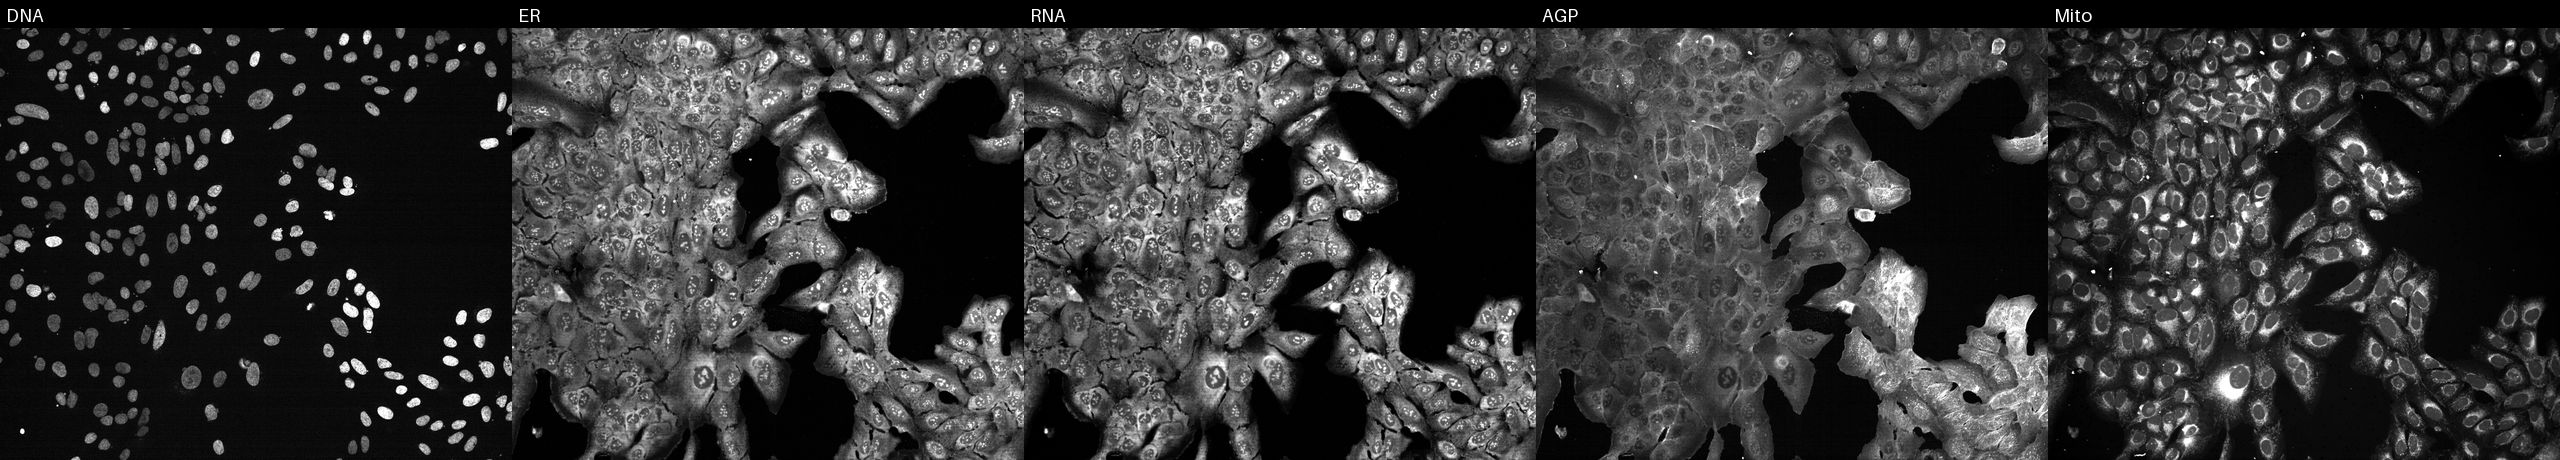
Panels show, left to right, DNA (nuclei); ER (endoplasmic reticulum); RNA (nucleoli and cytoplasmic RNA); AGP (actin cytoskeleton, Golgi, and plasma membrane); Mito (mitochondria). U2OS osteosarcoma cells following CRISPR knockout of SLC4A4 (JUMP id JCP2022_806549). Cell Painting assay, JUMP-CP dataset.